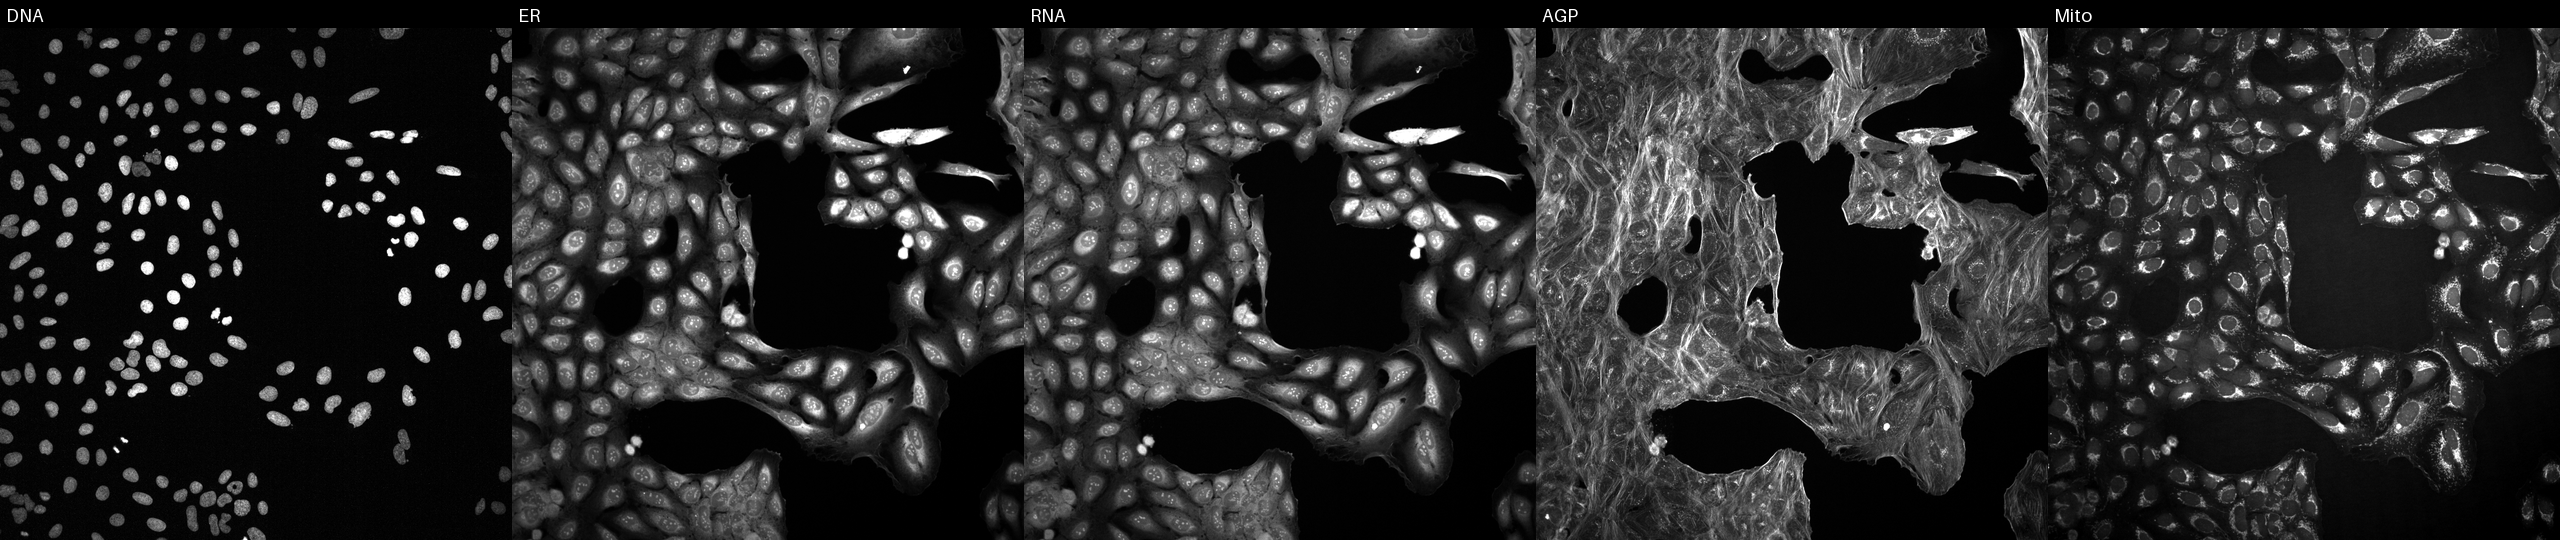
Five-channel Cell Painting image of U2OS cells with an unidentified perturbation (not annotated in JUMP metadata). The five panels, left to right, show DNA, ER, RNA, AGP, and Mito. Source 2, plate 1053601756, well J06.